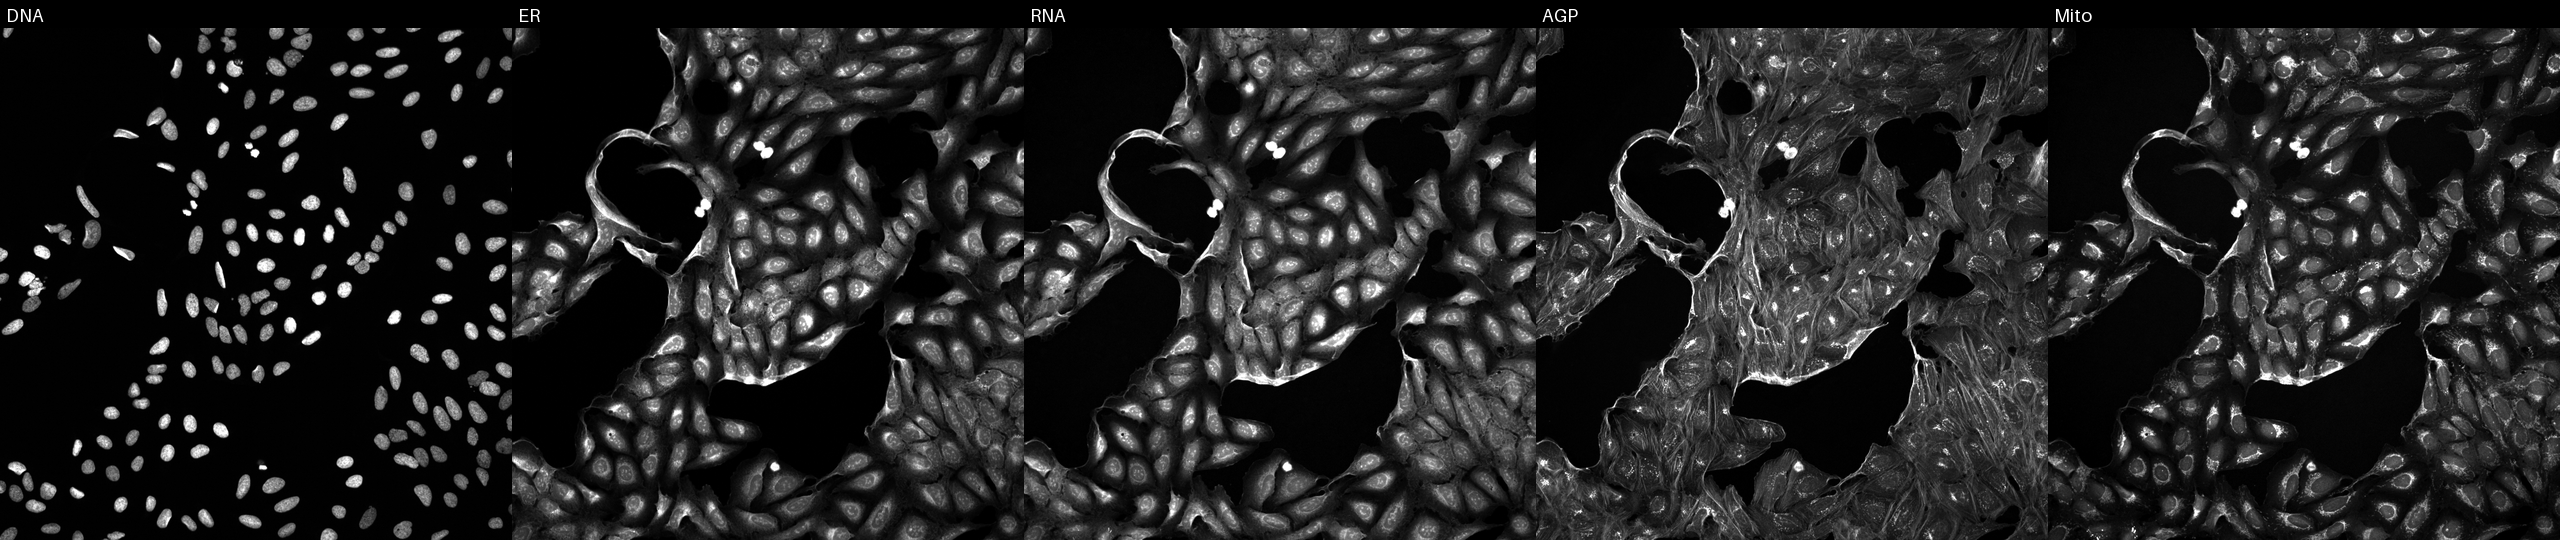
From left to right: DNA, ER, RNA, AGP, and Mito. U2OS osteosarcoma cells treated with DMSO vehicle only (negative control). Cell Painting assay, JUMP-CP dataset.